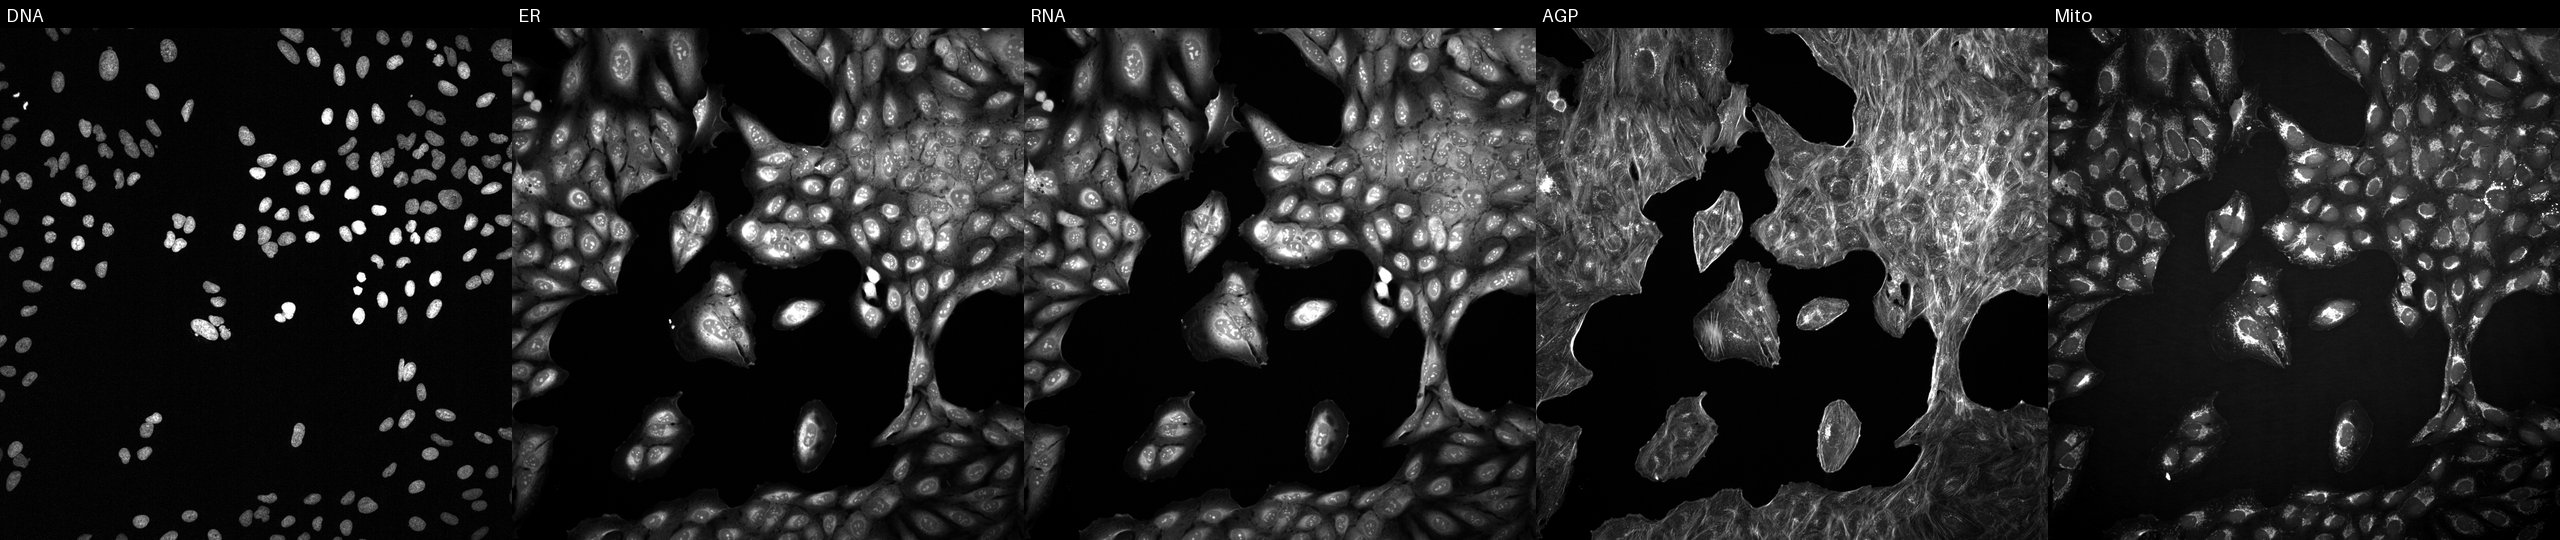
Five-channel Cell Painting image of U2OS cells with an unidentified perturbation (not annotated in JUMP metadata). Channels (left→right): DNA, ER, RNA, AGP, and Mito.